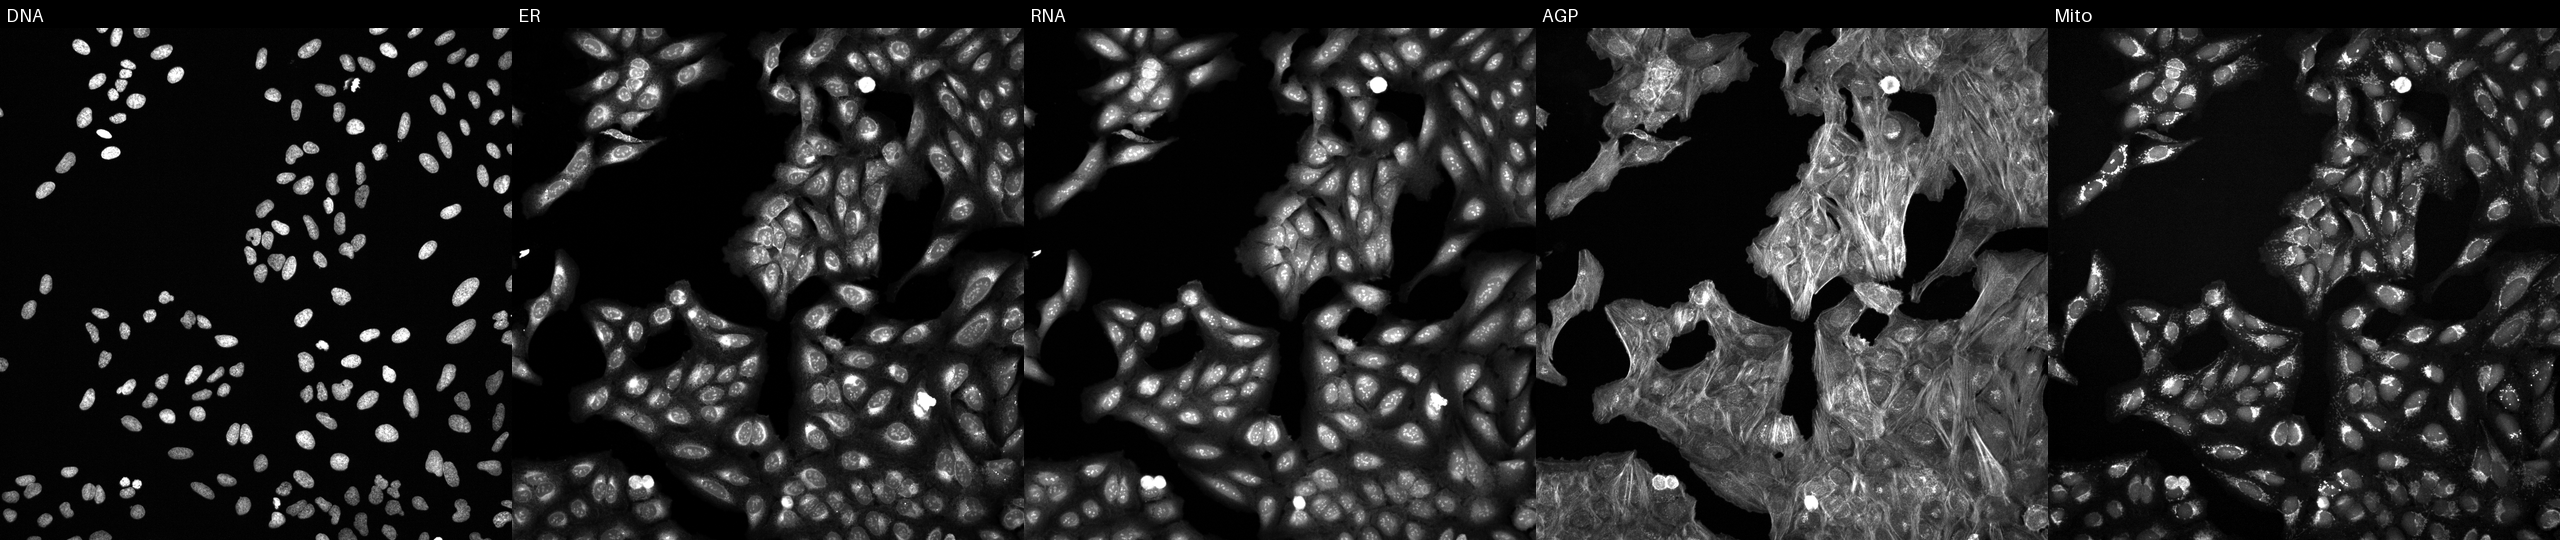
Channels (left→right): Hoechst 33342, concanavalin A, SYTO 14, phalloidin and WGA, MitoTracker. U2OS osteosarcoma cells exposed to a small-molecule compound (InChIKey UPWGQKDVAURUGE-UHFFFAOYSA-N) [SMILES: CCCCCCCCC=CCCCCCCCC(=O)OC(CO)CO] (JUMP id JCP2022_090768). Cell Painting assay, JUMP-CP dataset. Source 6, plate 110000293081, well P14.